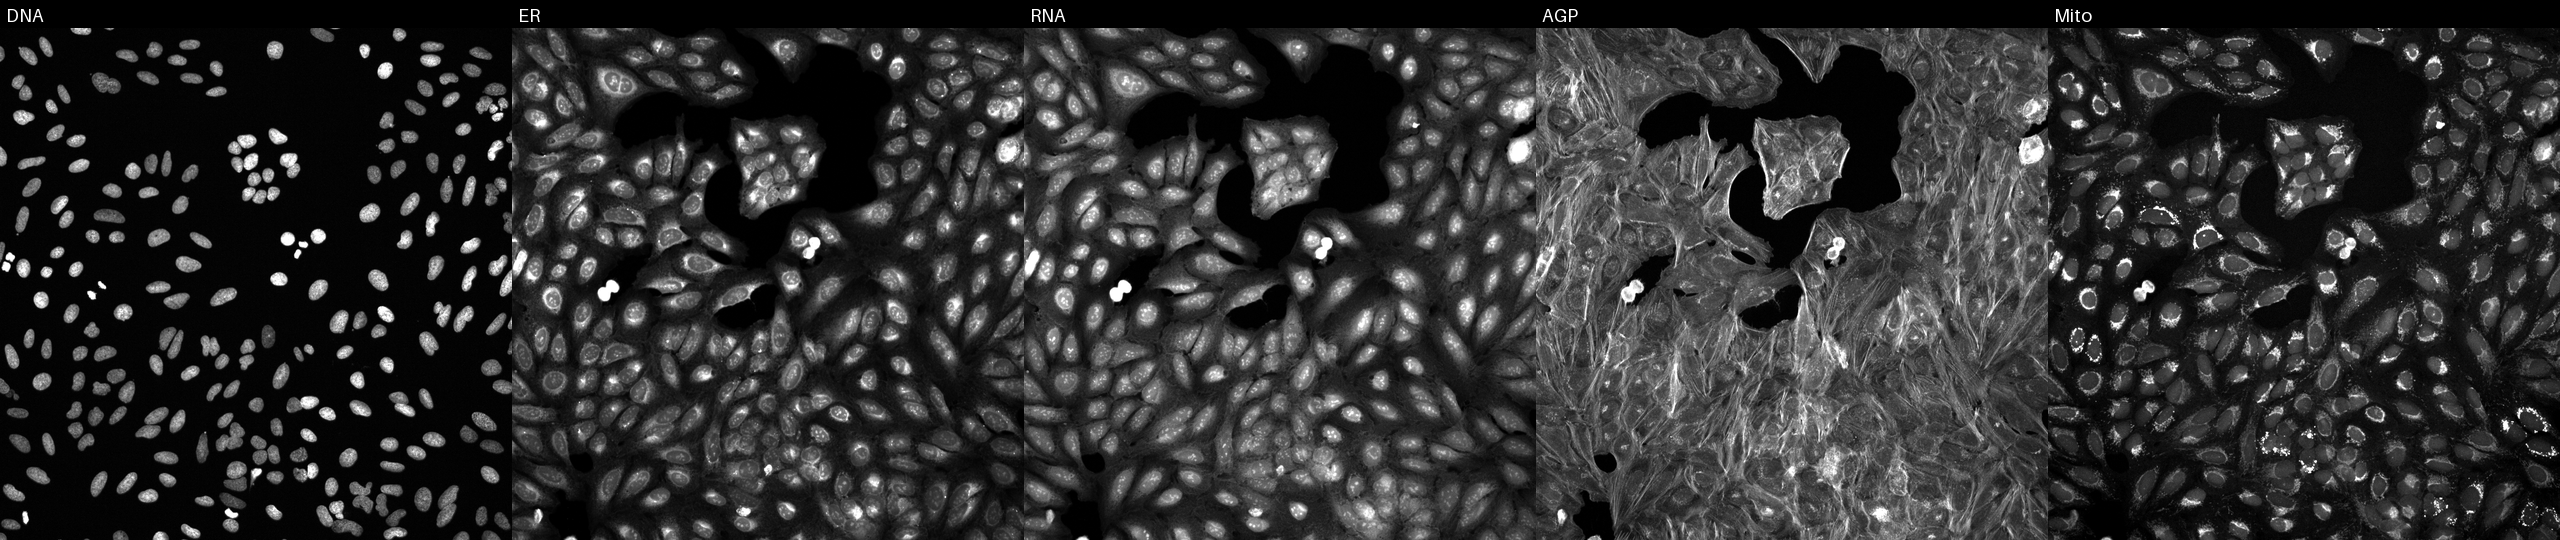
High-content fluorescence microscopy (Cell Painting). Cell line: U2OS. Perturbation: exposed to a small-molecule compound [SMILES: O=C(COc1ccc(Cl)cc1)NCCOc1ccc(-c2ccc(F)cc2)nn1] (JUMP id JCP2022_036325). Panels show, left to right, Hoechst 33342, concanavalin A, SYTO 14, phalloidin and WGA, MitoTracker. Source 6, plate 110000293083, well F14.